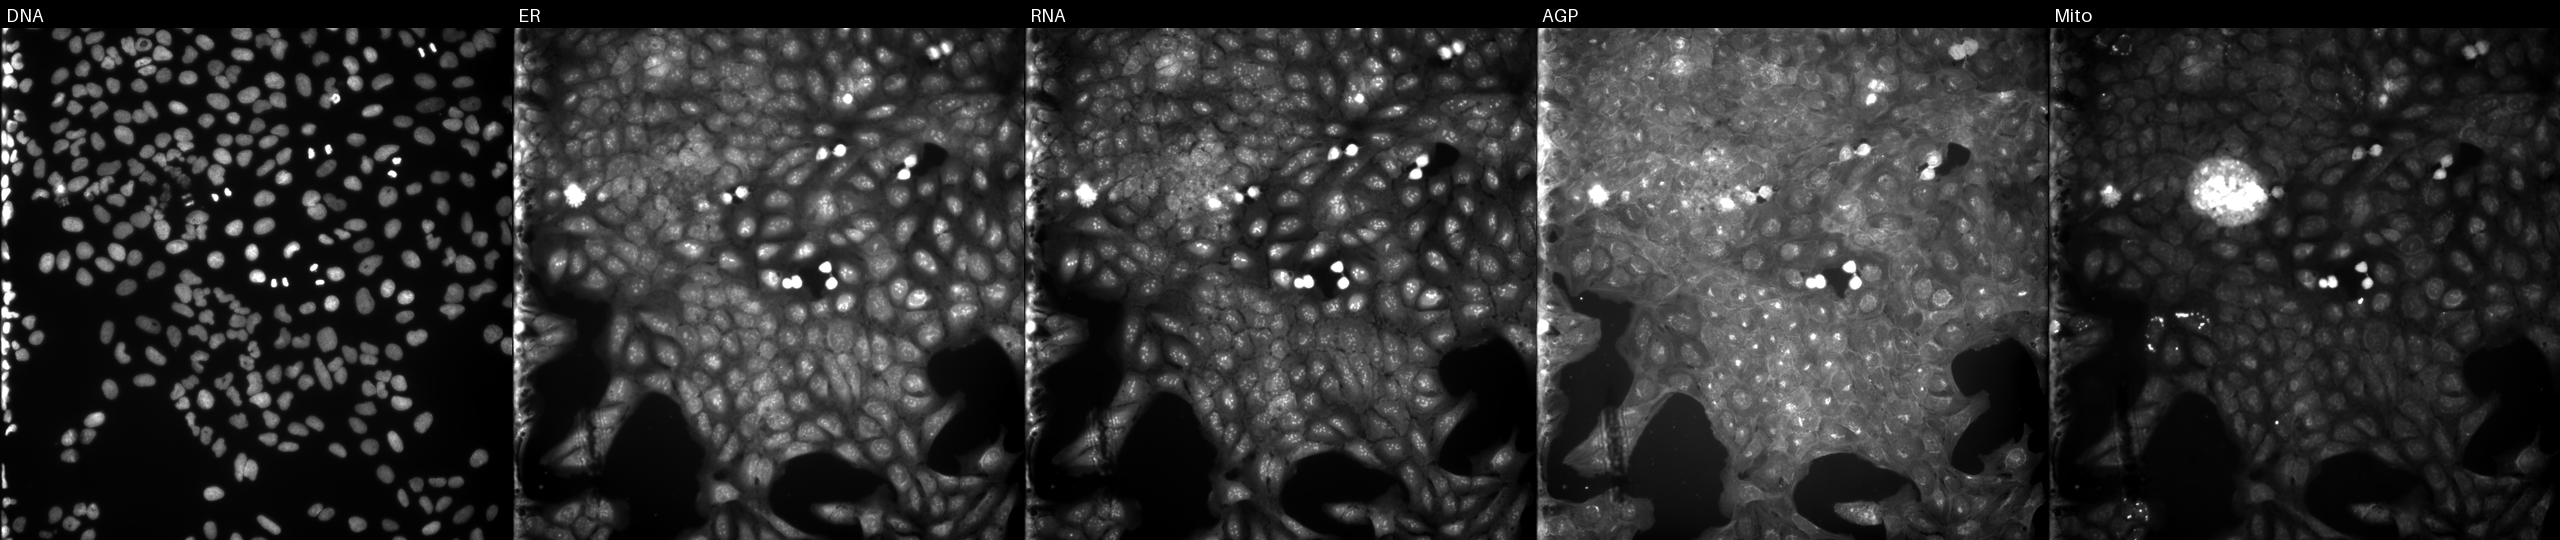
U2OS cells, Cell Painting assay, perturbed with a small-molecule compound (InChIKey TTZLHHXRYFTEHO-UHFFFAOYSA-N). Channels (left→right): Hoechst 33342, concanavalin A, SYTO 14, phalloidin and WGA, MitoTracker. Each panel is percentile-stretched 16-bit fluorescence. Source 9, plate GR00003381, well D18.